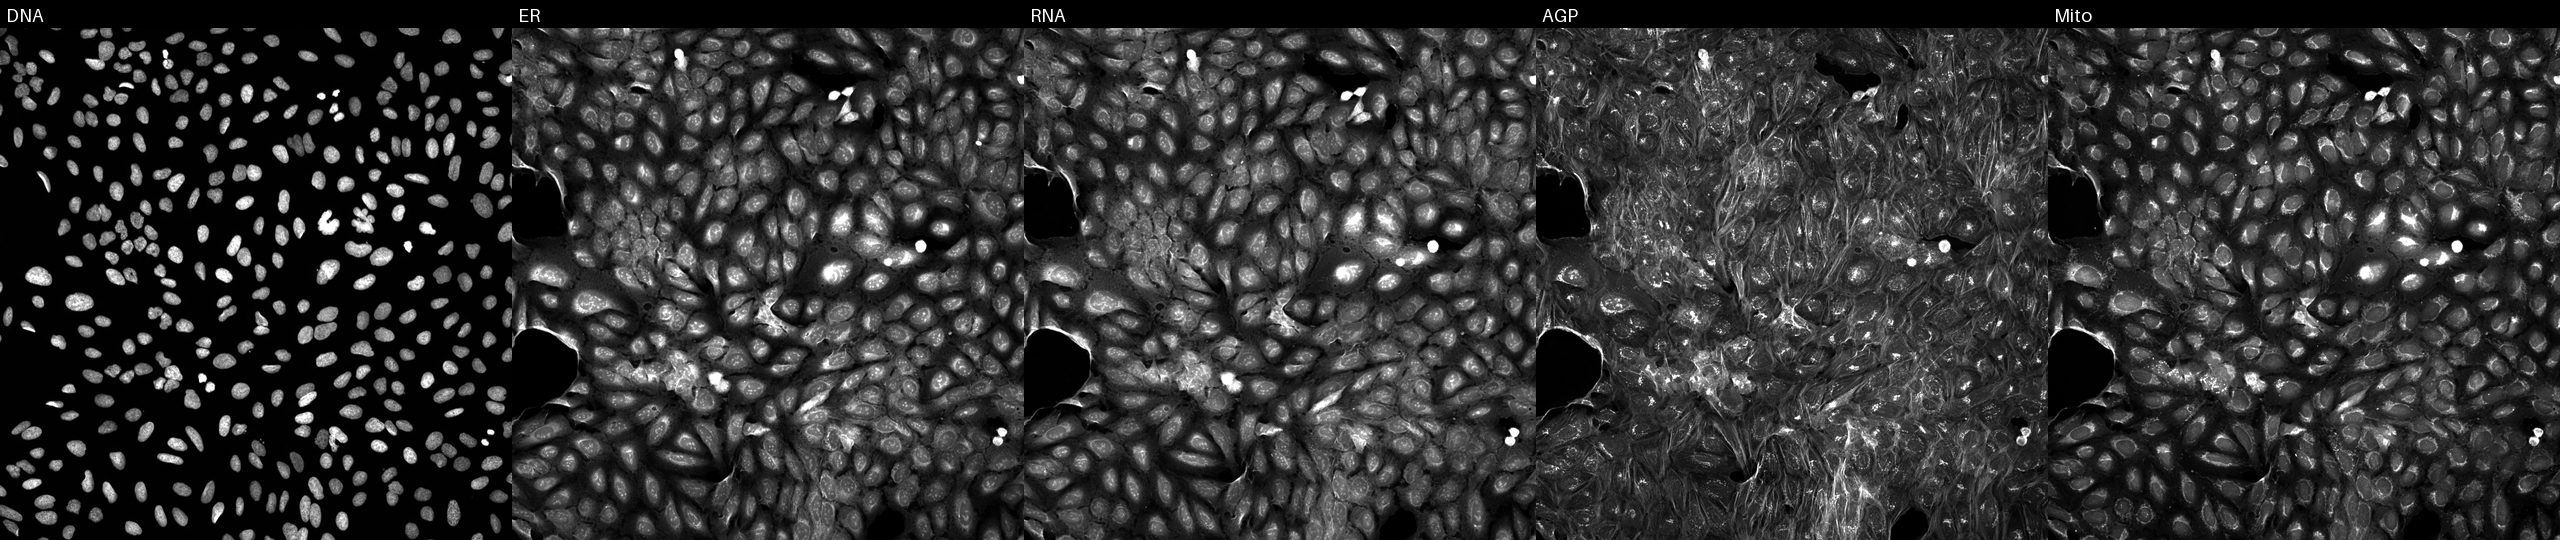
This image strip shows the five Cell Painting channels for a single field of U2OS cells treated with a small-molecule compound (InChIKey VMZYCLONTODPIQ-UHFFFAOYSA-N) [SMILES: Cc1ccccc1C1(C(=O)NCc2nnc3ccccn23)CCOCC1] (JUMP id JCP2022_095019). From left to right: Hoechst 33342, concanavalin A, SYTO 14, phalloidin and WGA, MitoTracker.